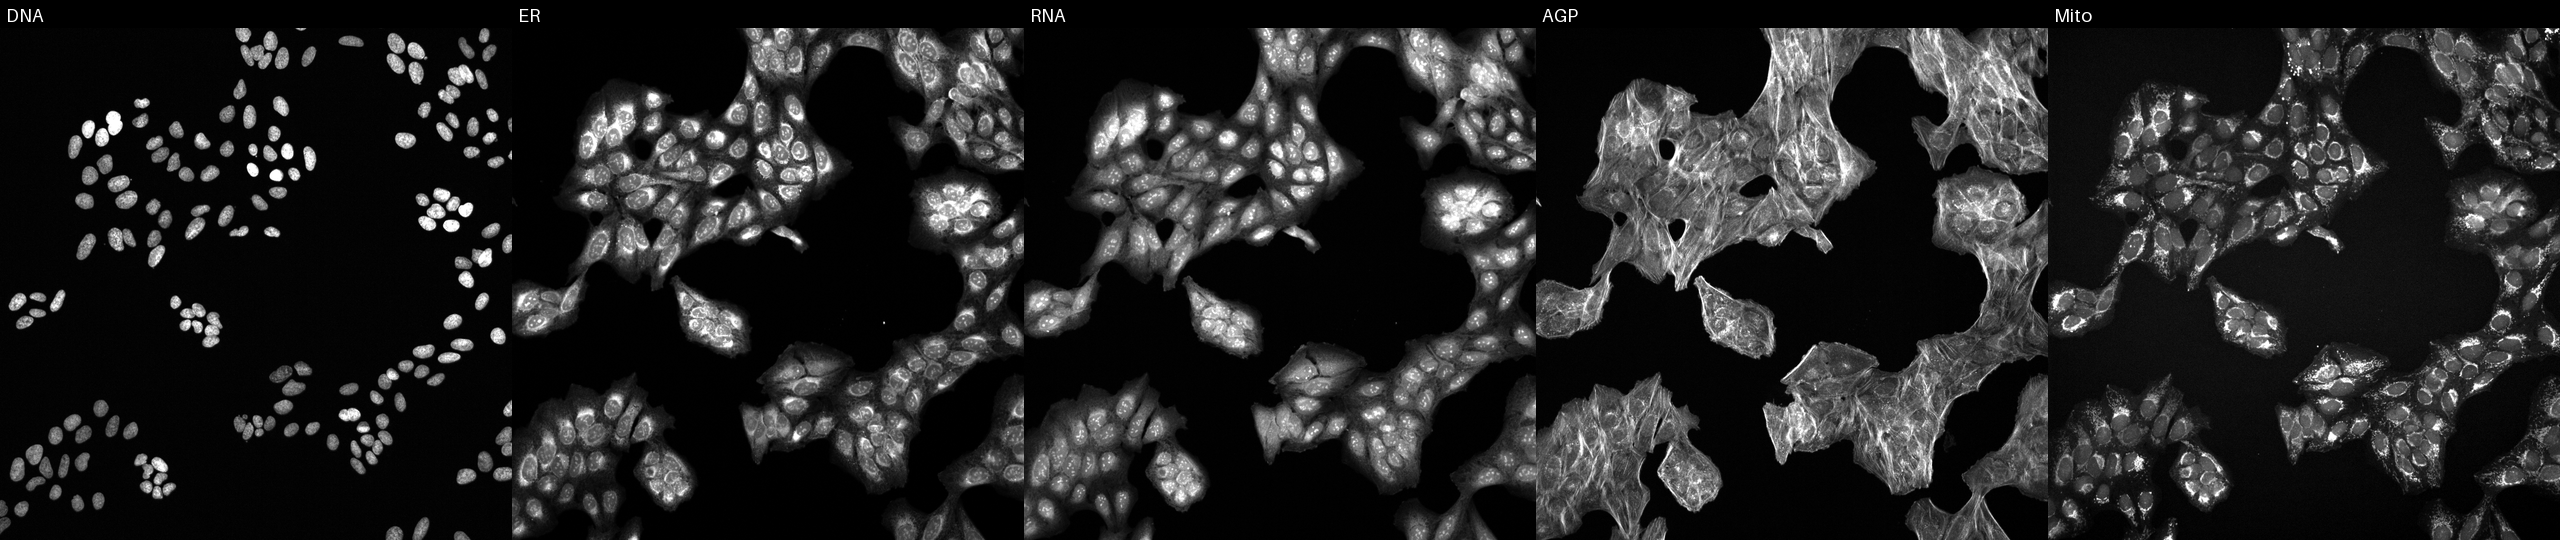
High-content fluorescence microscopy (Cell Painting). Cell line: U2OS. Perturbation: treated with LY2109761 (positive-control compound) (JUMP id JCP2022_035095). From left to right: DNA (nuclei); ER (endoplasmic reticulum); RNA (nucleoli and cytoplasmic RNA); AGP (actin cytoskeleton, Golgi, and plasma membrane); Mito (mitochondria).